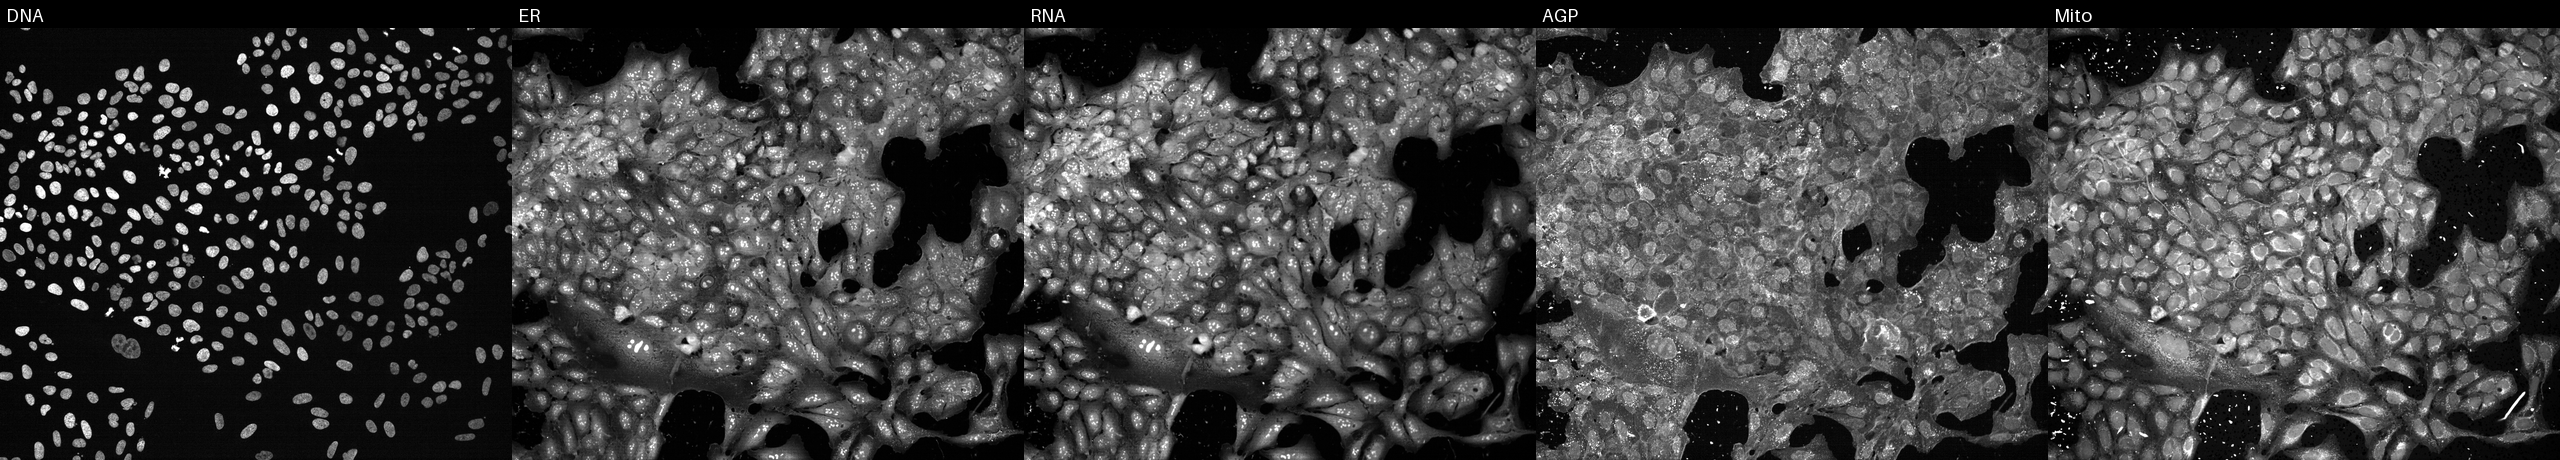
Five-channel Cell Painting image of U2OS cells exposed to the positive-control compound LY2109761. The five panels, left to right, show DNA (nuclei); ER (endoplasmic reticulum); RNA (nucleoli and cytoplasmic RNA); AGP (actin cytoskeleton, Golgi, and plasma membrane); Mito (mitochondria). Source 13, plate CP-CC9-R1-01, well E01.